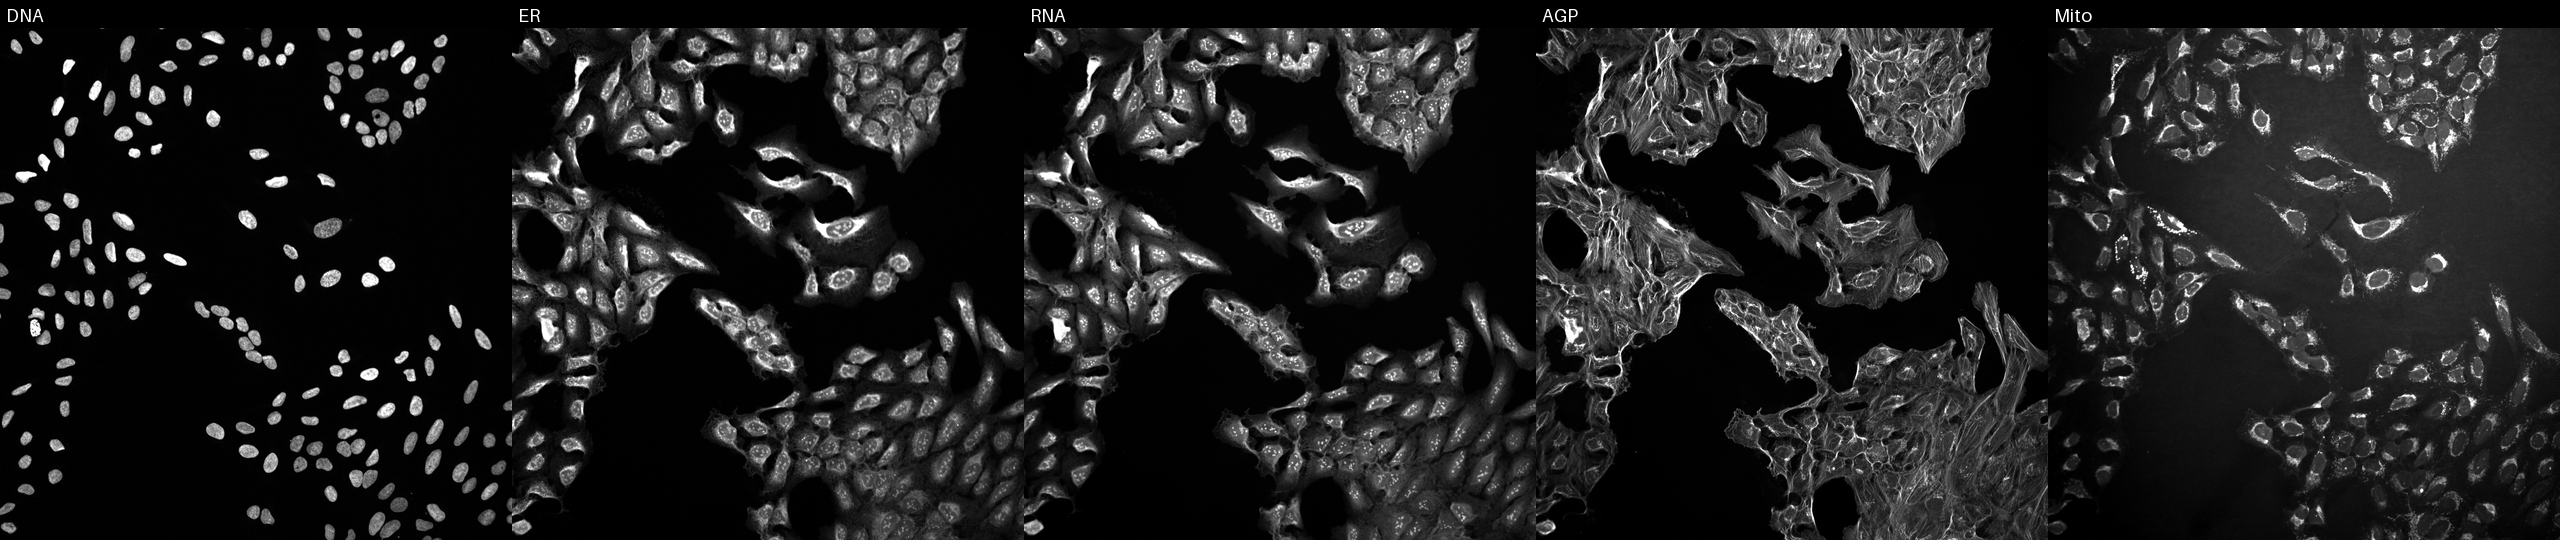
Five-channel Cell Painting image of U2OS cells perturbed with a small-molecule compound (InChIKey BCZUAADEACICHN-UHFFFAOYSA-N) (JUMP id JCP2022_005529). From left to right: Hoechst 33342, concanavalin A, SYTO 14, phalloidin and WGA, MitoTracker. Source 10, plate Dest210727-153003, well D12.